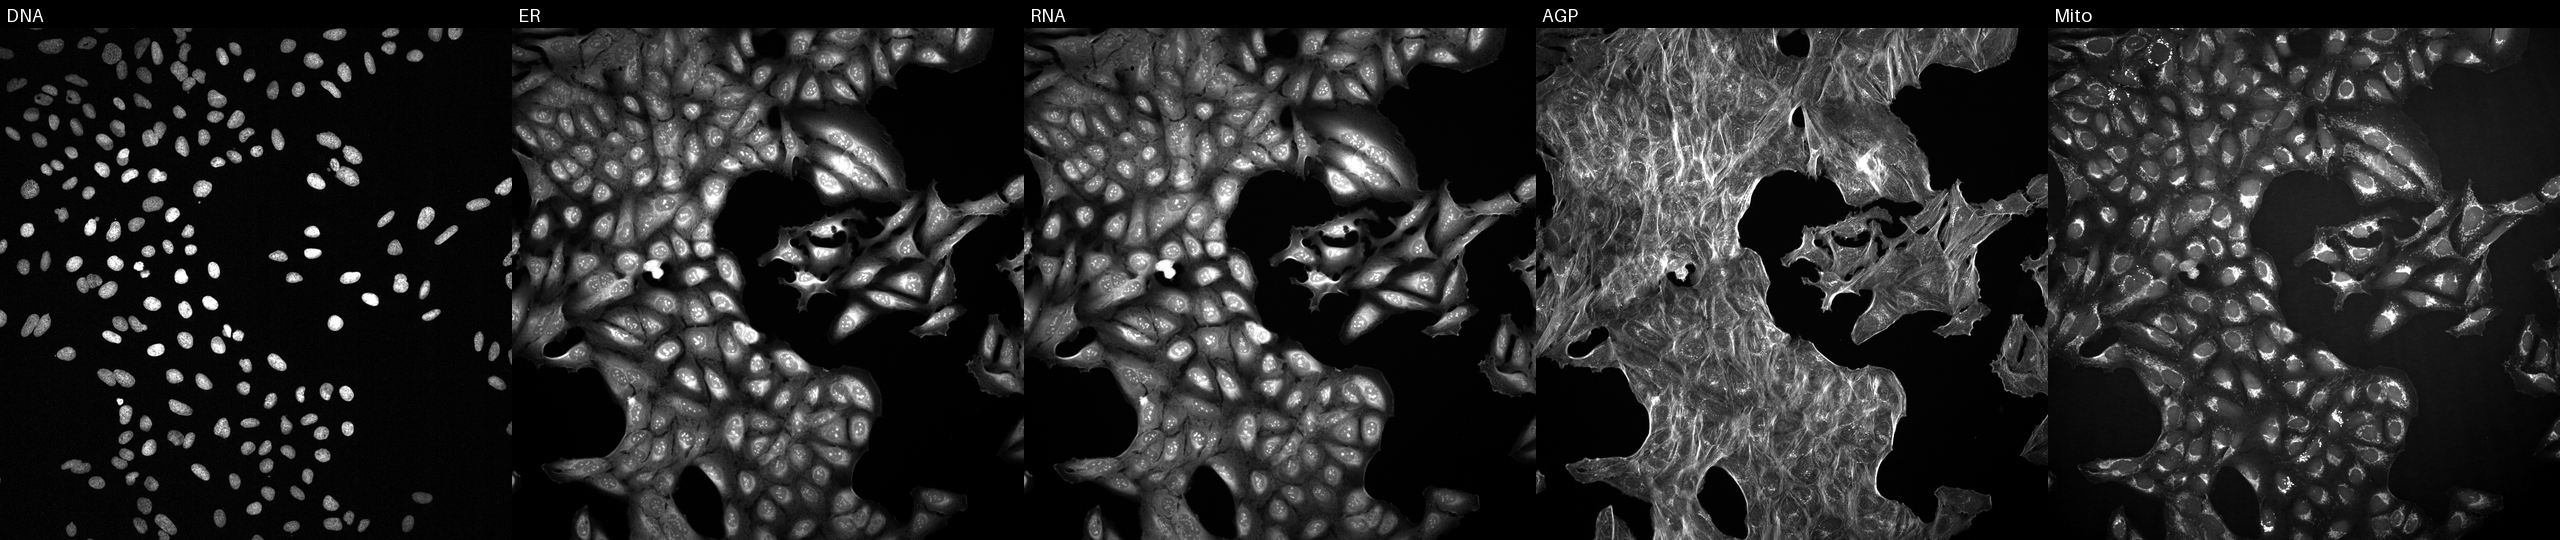
Panels show, left to right, DNA, ER, RNA, AGP, and Mito. U2OS osteosarcoma cells with an unidentified perturbation (not annotated in JUMP metadata). Cell Painting assay, JUMP-CP dataset. Source 2, plate 1053601756, well J18.